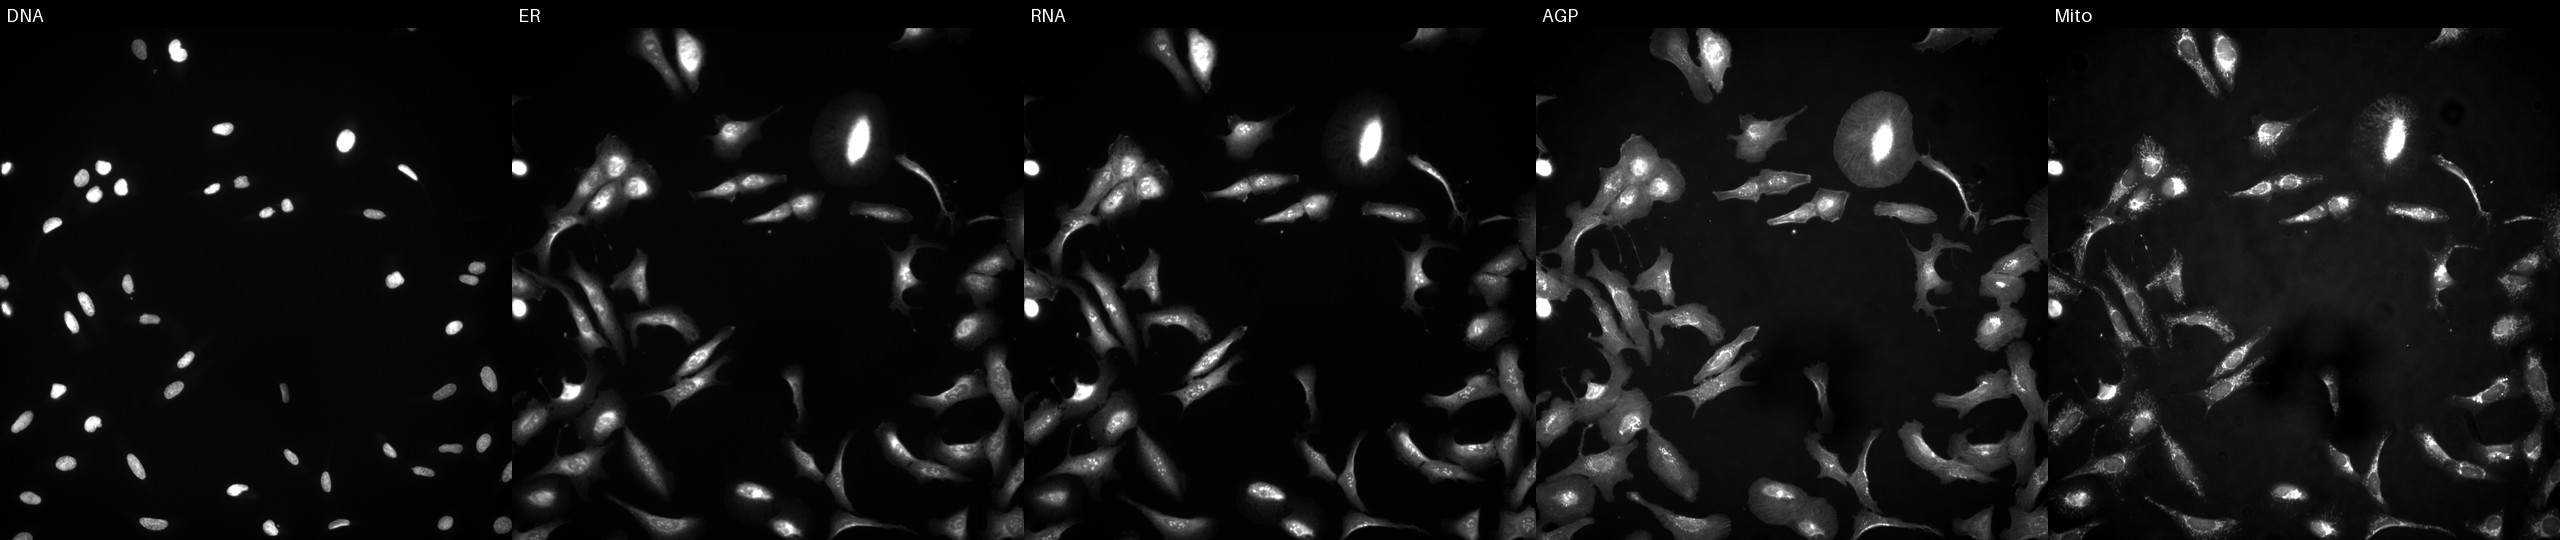
Channels (left→right): Hoechst 33342, concanavalin A, SYTO 14, phalloidin and WGA, MitoTracker. U2OS osteosarcoma cells transduced with an ORF construct for GOLGA2P11. Cell Painting assay, JUMP-CP dataset. Source 4, plate BR00124790, well J07.